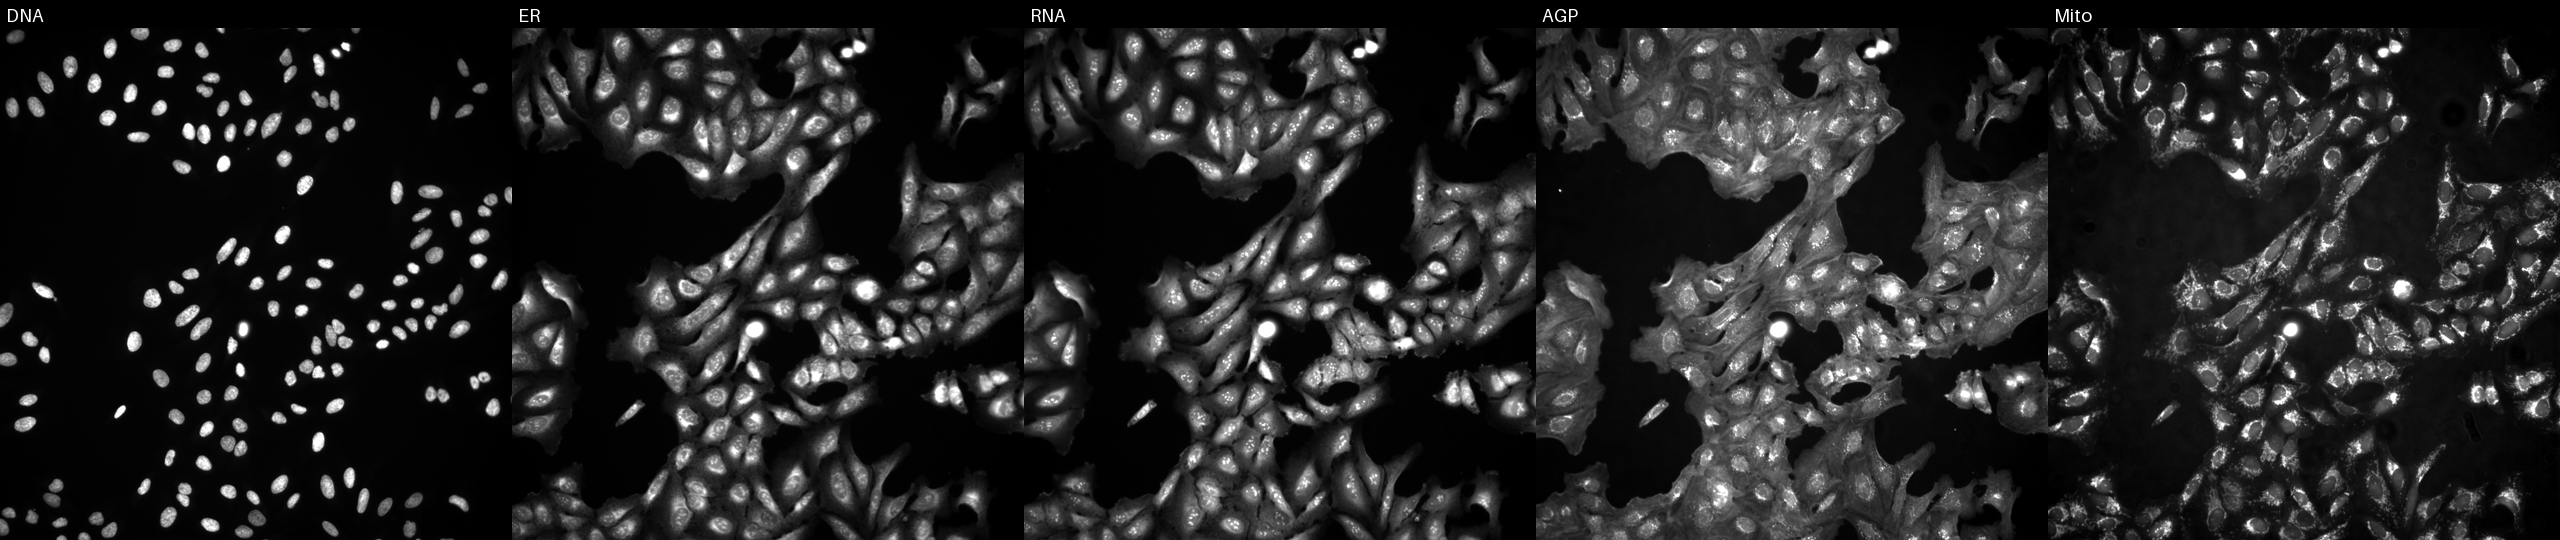
This image strip shows the five Cell Painting channels for a single field of U2OS cells untreated (empty-well control). From left to right: DNA, ER, RNA, AGP, and Mito. Source 4, plate BR00124793, well N24.